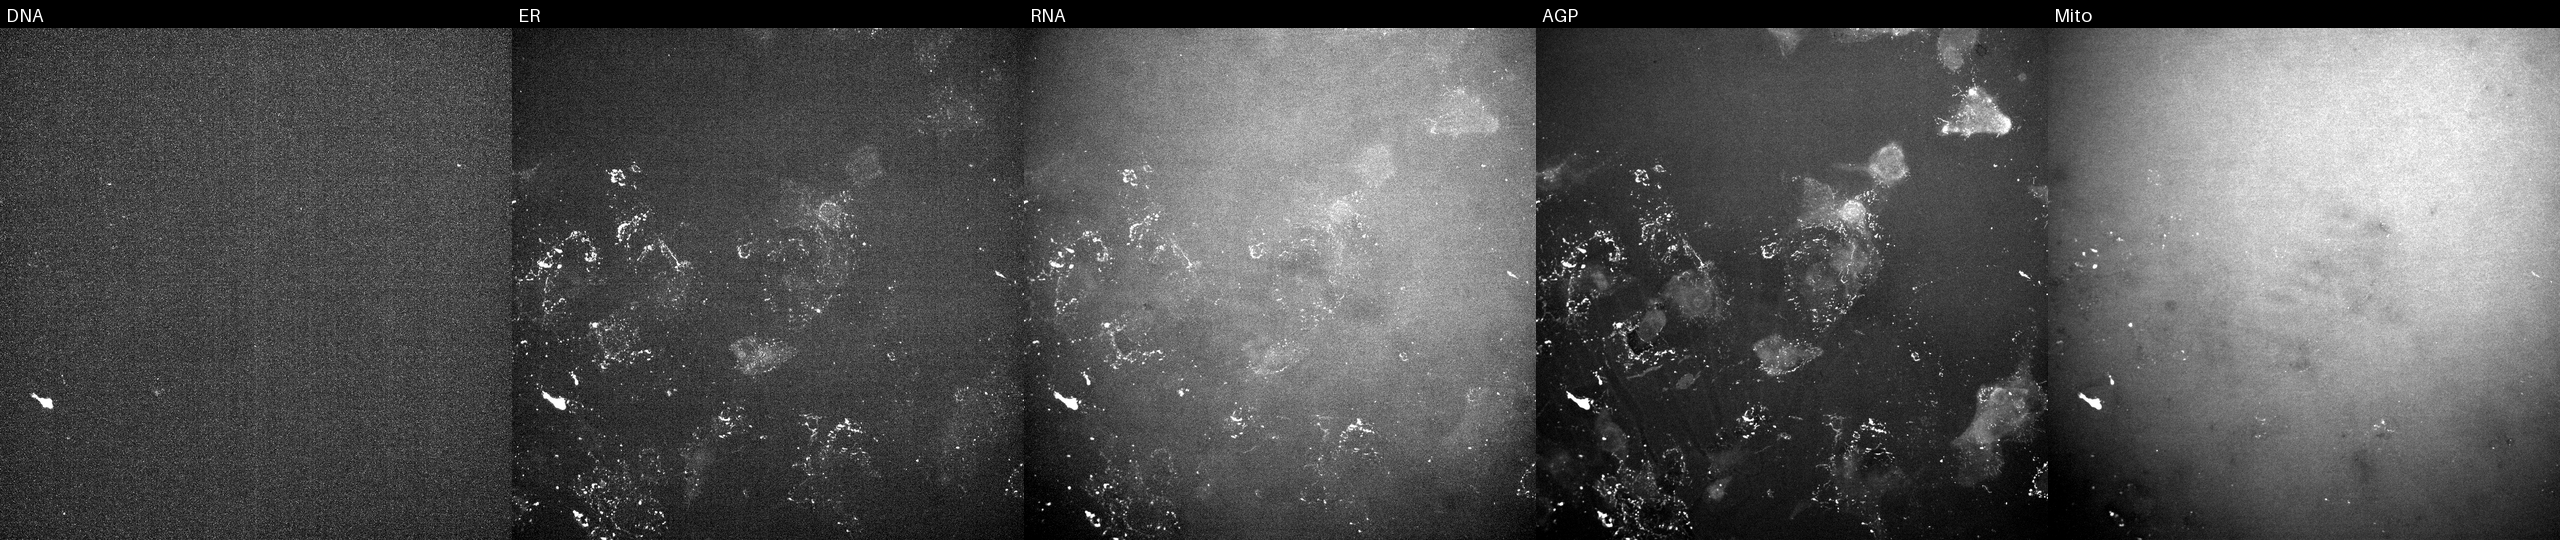
Five-channel Cell Painting image of U2OS cells treated with a small-molecule compound (InChIKey IAYGCINLNONXHY-UHFFFAOYSA-N). Panels show, left to right, DNA, ER, RNA, AGP, and Mito. Source 10, plate Dest210803-153958, well D11.